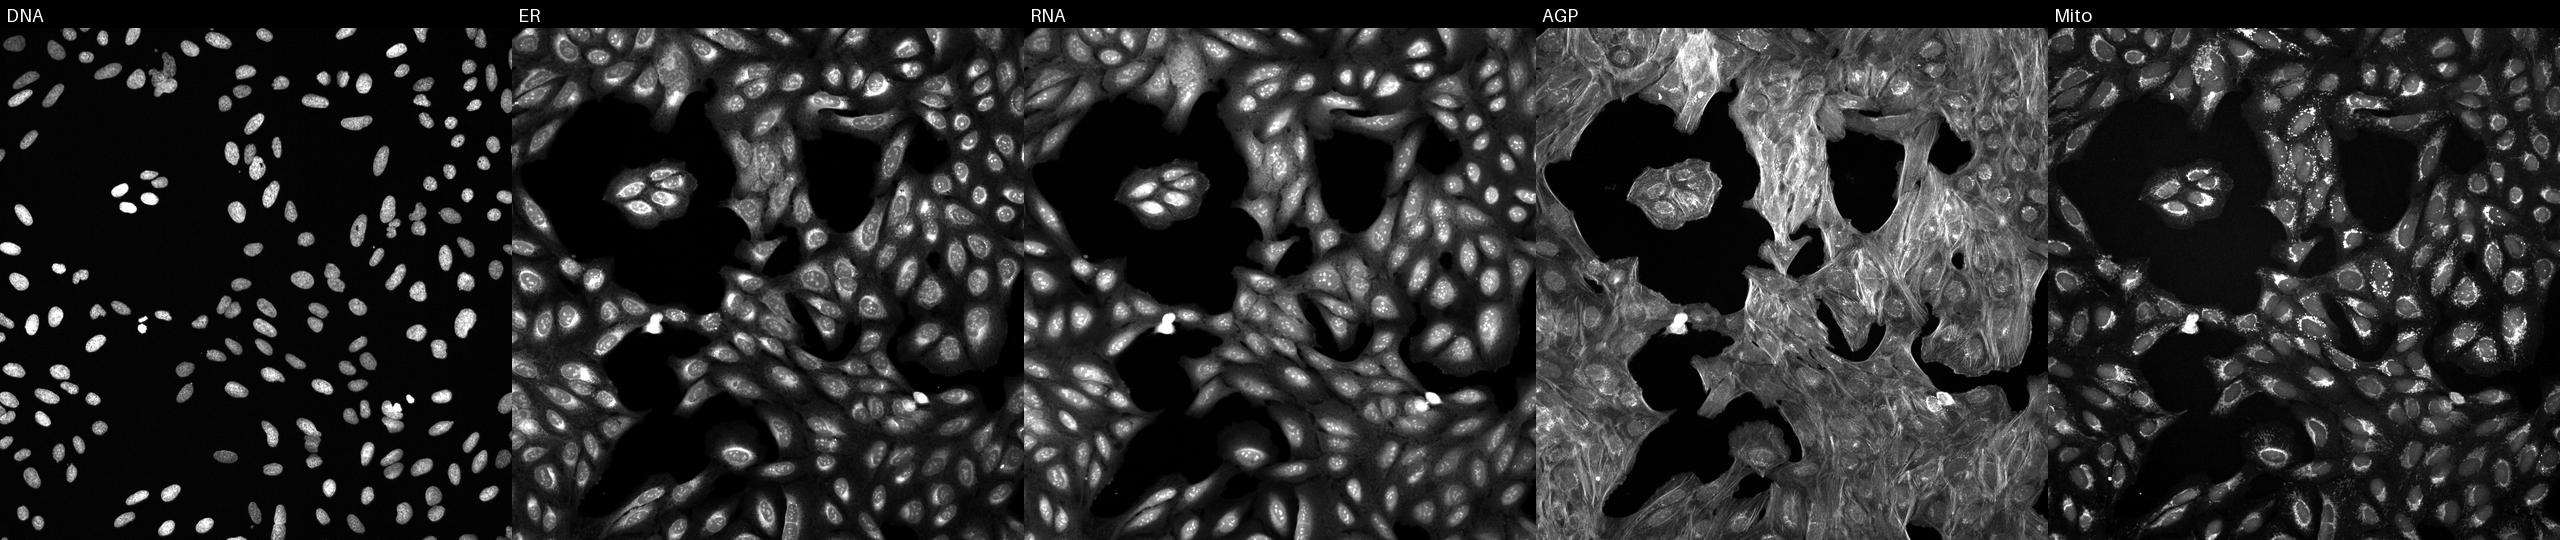
High-content fluorescence microscopy (Cell Painting). Cell line: U2OS. Perturbation: treated with a small-molecule compound [SMILES: O=C(O)c1ccccc1O] (JUMP id JCP2022_108326). Panels show, left to right, DNA, ER, RNA, AGP, and Mito.